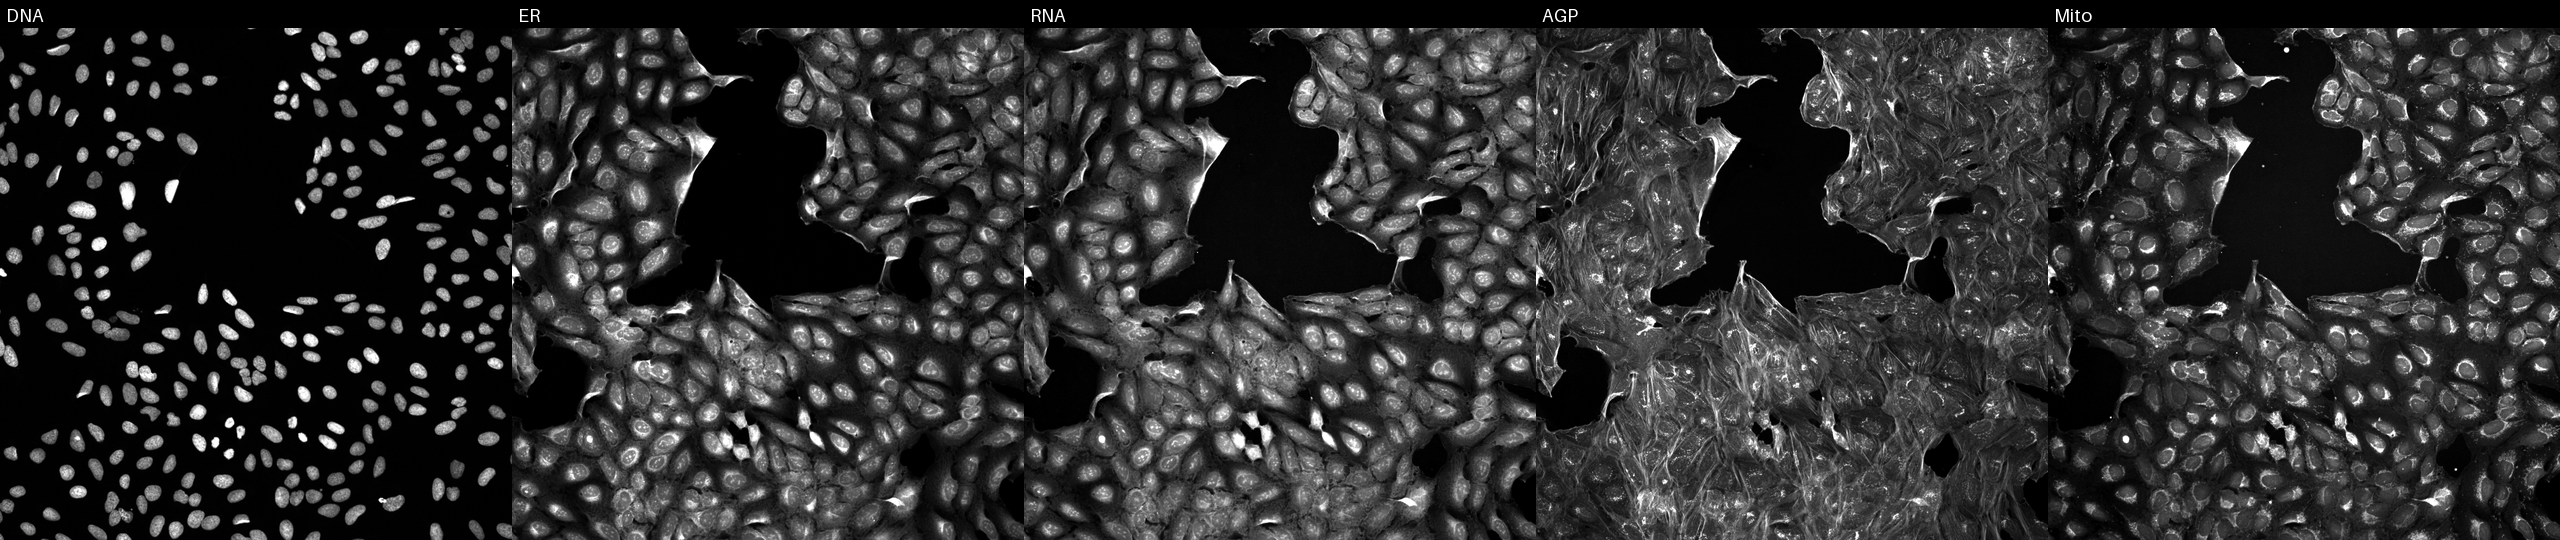
From left to right: DNA (nuclei); ER (endoplasmic reticulum); RNA (nucleoli and cytoplasmic RNA); AGP (actin cytoskeleton, Golgi, and plasma membrane); Mito (mitochondria). U2OS osteosarcoma cells exposed to a small-molecule compound [SMILES: CCOC(=O)C1=C(C)N=C(C)C(C(=O)OC)C1c1cccc(Cl)c1Cl] (JUMP id JCP2022_028940). Cell Painting assay, JUMP-CP dataset.